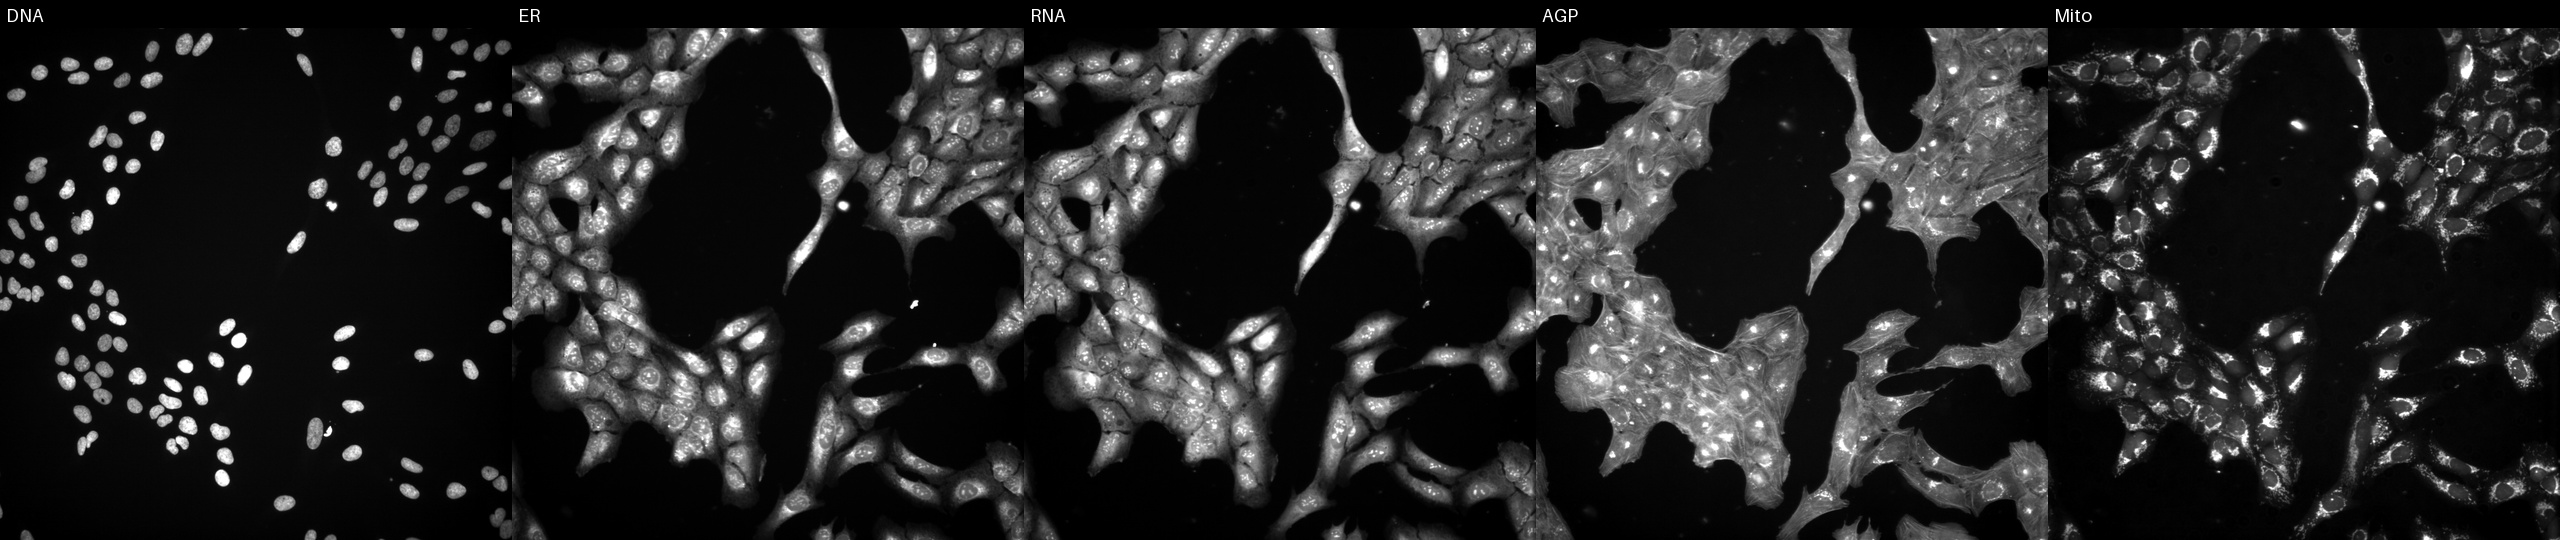
High-content fluorescence microscopy (Cell Painting). Cell line: U2OS. Perturbation: treated with a small-molecule compound (InChIKey LJOKPYFRYJVGPE-UHFFFAOYSA-N) [SMILES: C=CCN=c1[nH]cnc2sc3c(c12)CCC3] (JUMP id JCP2022_049844). Channels (left→right): DNA, ER, RNA, AGP, and Mito. Source 3, plate BR5867b3, well M10.